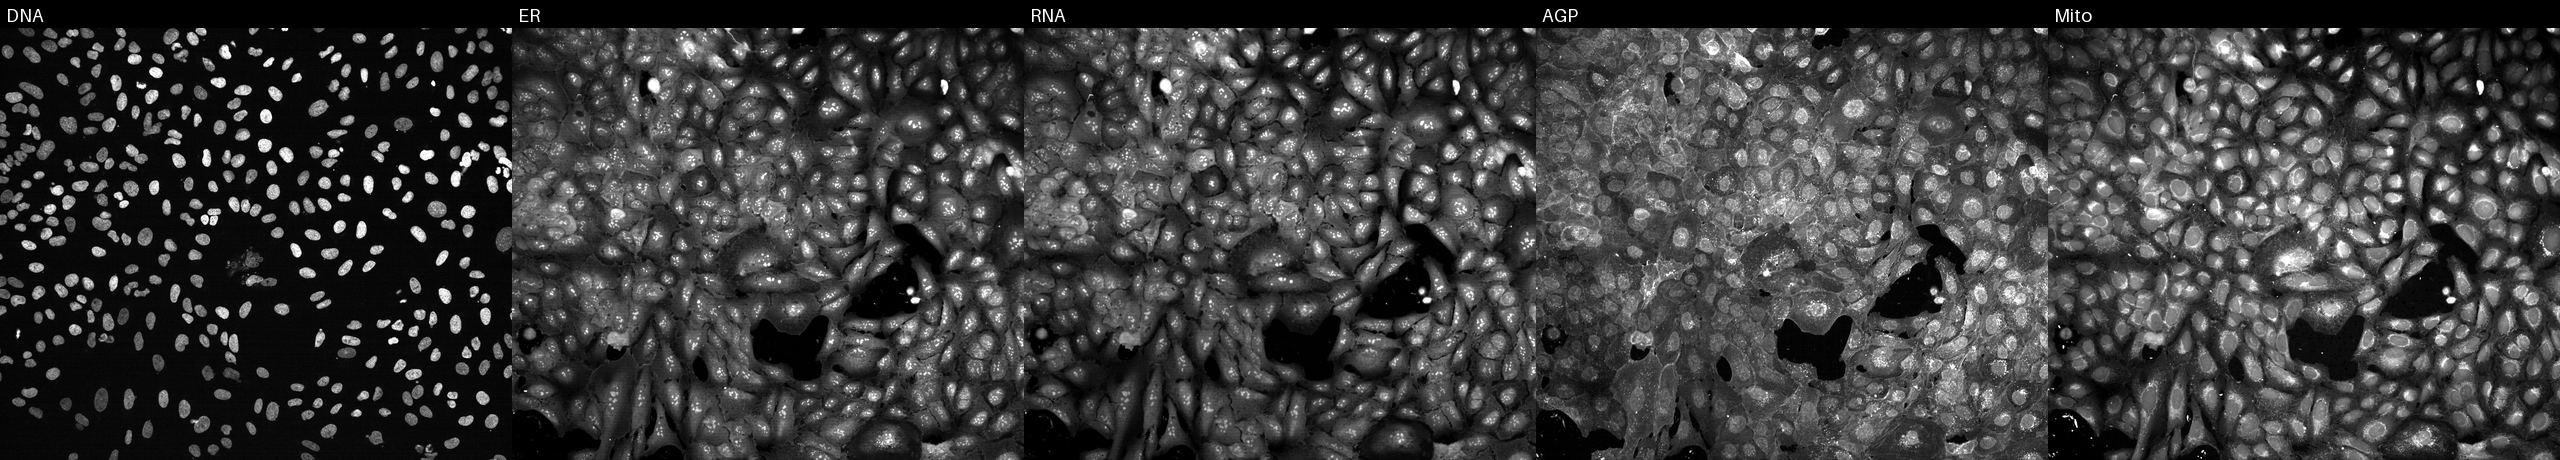
U2OS cells, Cell Painting assay, with GPHN knocked out by CRISPR (JUMP id JCP2022_802800). Panels show, left to right, Hoechst 33342, concanavalin A, SYTO 14, phalloidin and WGA, MitoTracker. Each panel is percentile-stretched 16-bit fluorescence. Source 13, plate CP-CC9-R1-01, well A05.